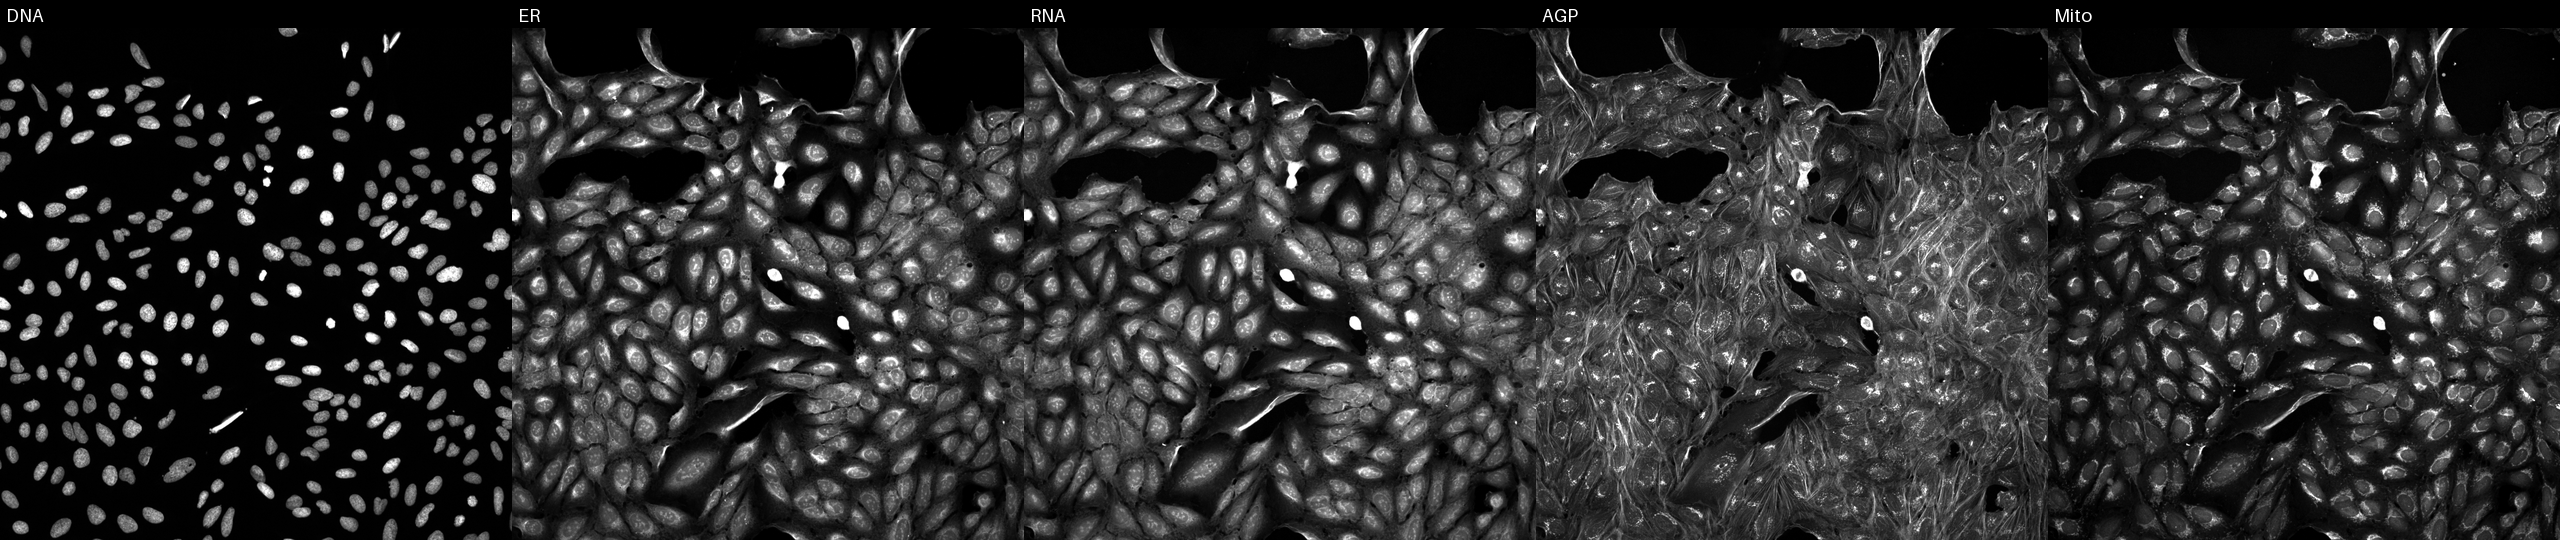
JUMP Cell Painting — TARGET2 plate. U2OS cells exposed to a small-molecule compound (InChIKey CXUCKELNYMZTRT-UHFFFAOYSA-N) (JUMP id JCP2022_014114). From left to right: DNA, ER, RNA, AGP, and Mito. Source 5, plate ACPJUM032, well B14.